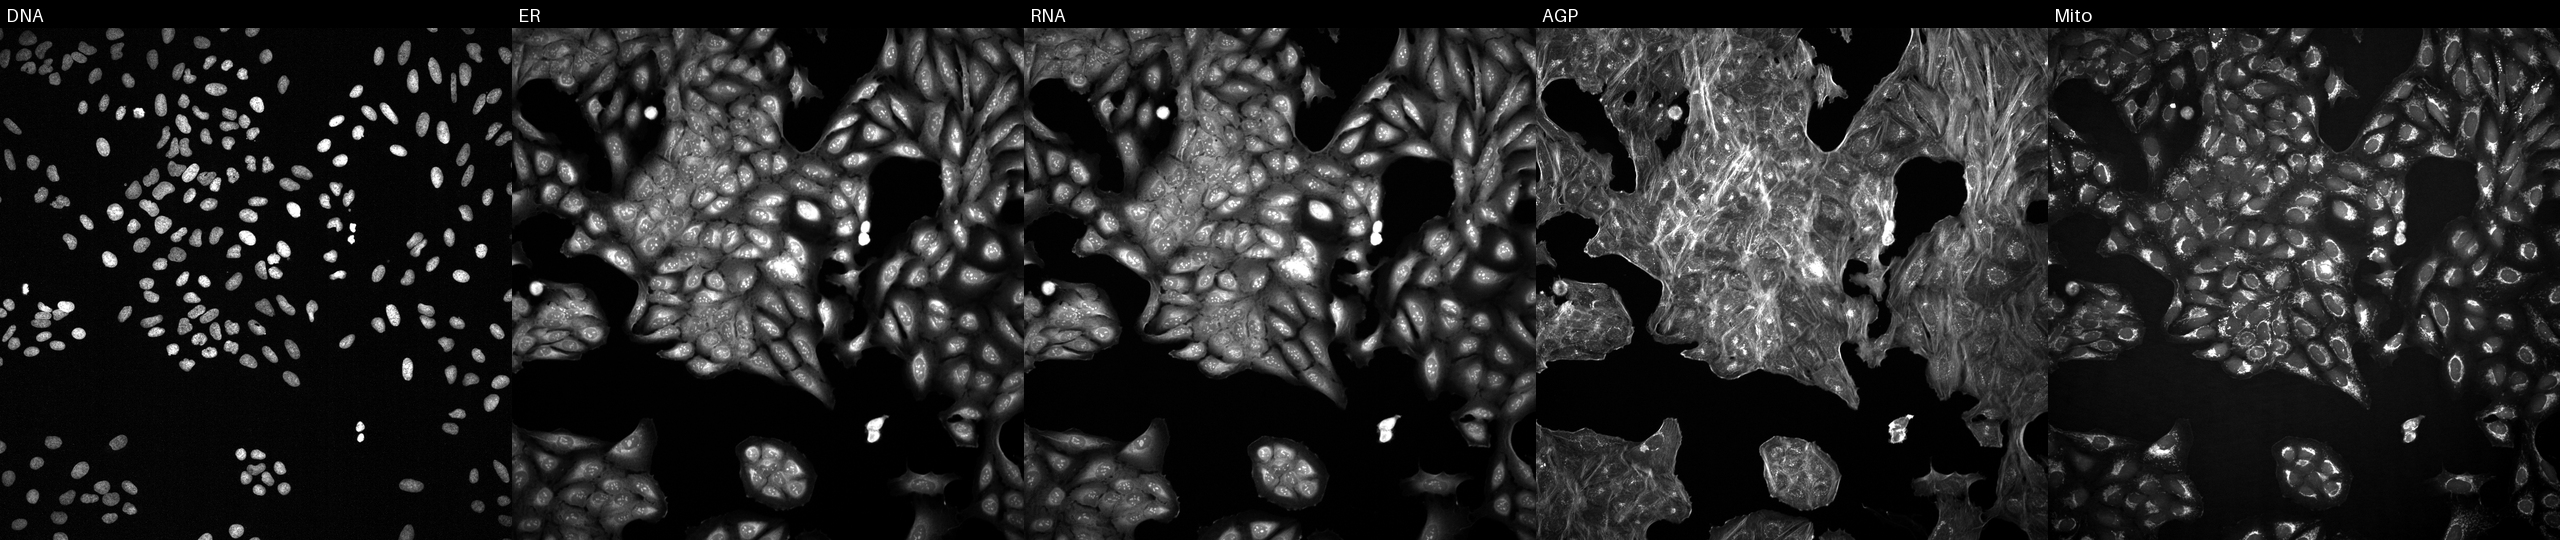
This image strip shows the five Cell Painting channels for a single field of U2OS cells perturbed with a small-molecule compound (InChIKey GLTMWXIOHCIVRT-UHFFFAOYSA-N). The five panels, left to right, show DNA, ER, RNA, AGP, and Mito. Source 2, plate 1053601763, well E06.